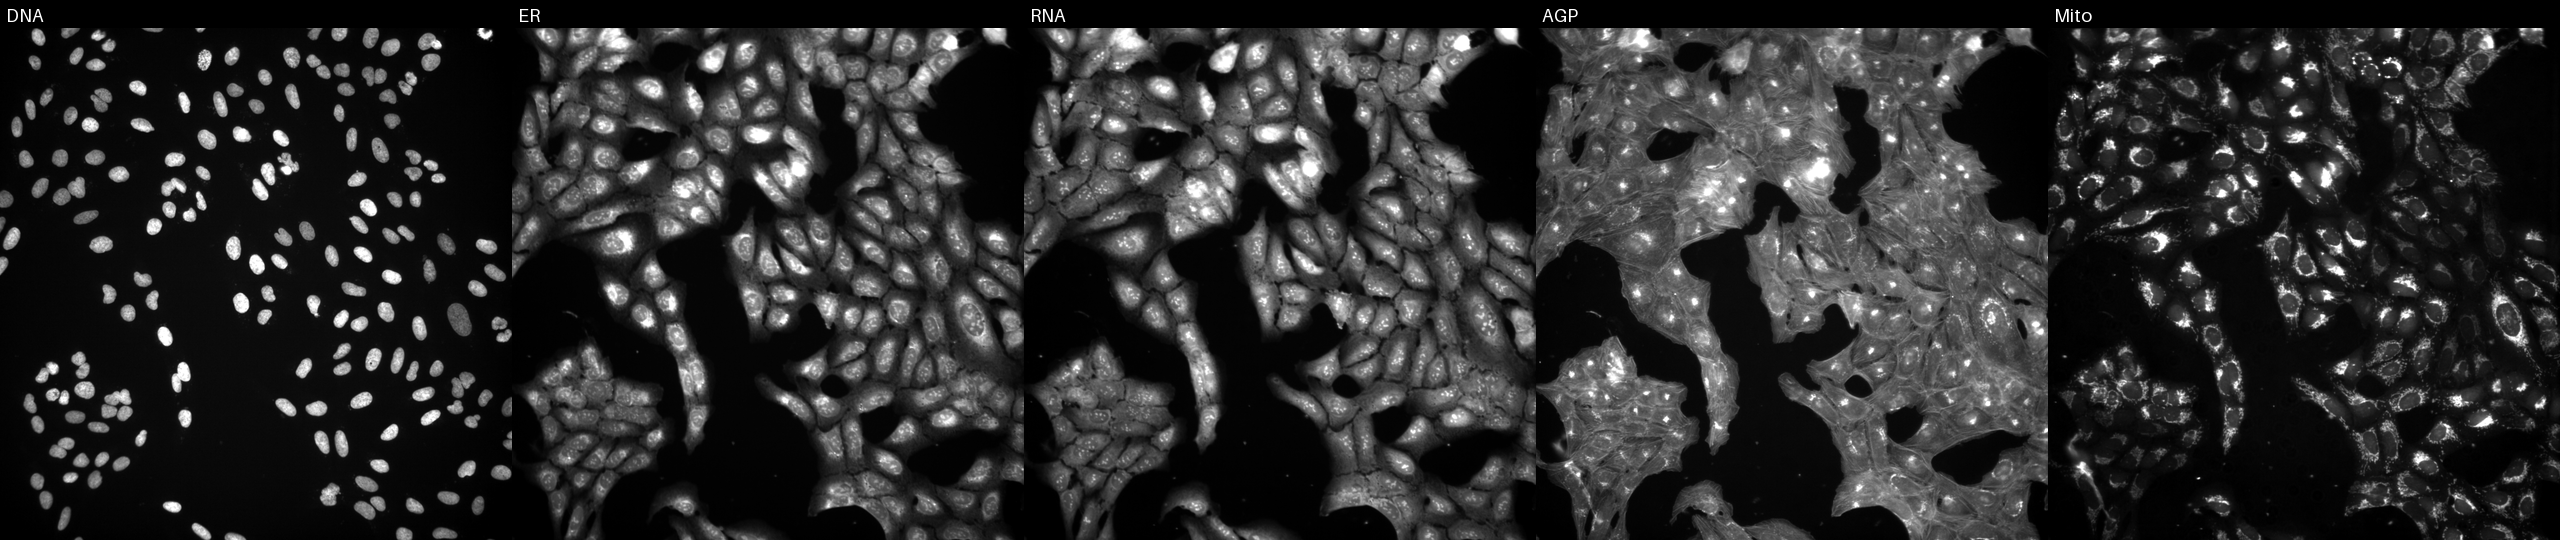
Five-channel Cell Painting image of U2OS cells treated with a small-molecule compound [SMILES: Cc1ccc2nc(N3CCOCC3)nc(-c3ccccc3)c2c1]. Panels show, left to right, DNA, ER, RNA, AGP, and Mito. Source 3, plate BR5867b3, well F19.